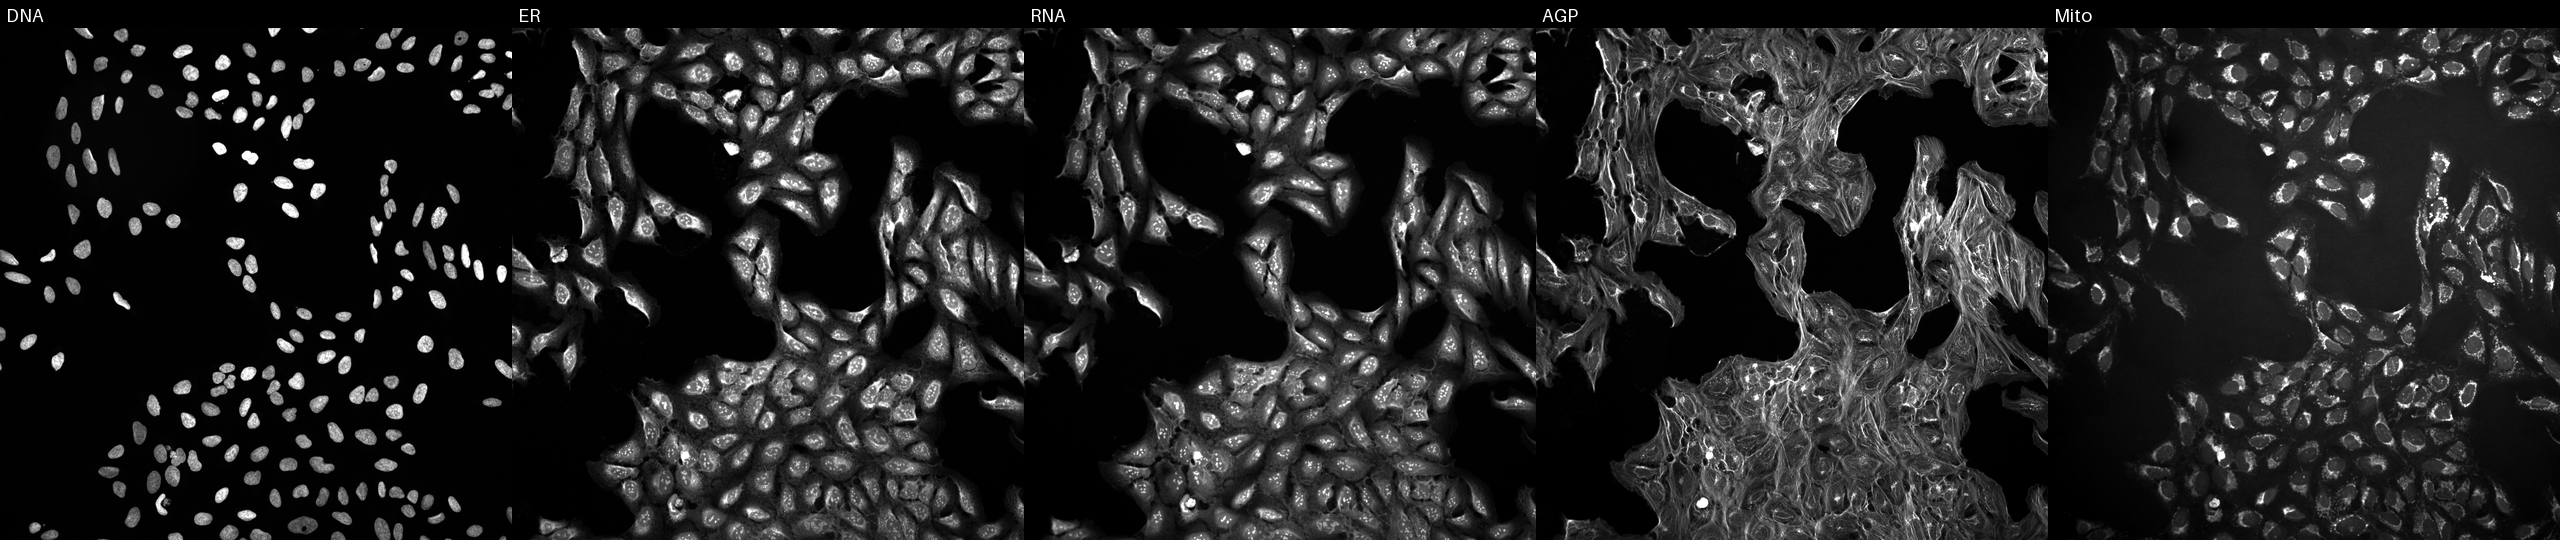
Five-channel Cell Painting image of U2OS cells exposed to a small-molecule compound (InChIKey SGRYPYWGNKJSDL-UHFFFAOYSA-N) (JUMP id JCP2022_083099). Panels show, left to right, DNA (nuclei); ER (endoplasmic reticulum); RNA (nucleoli and cytoplasmic RNA); AGP (actin cytoskeleton, Golgi, and plasma membrane); Mito (mitochondria).